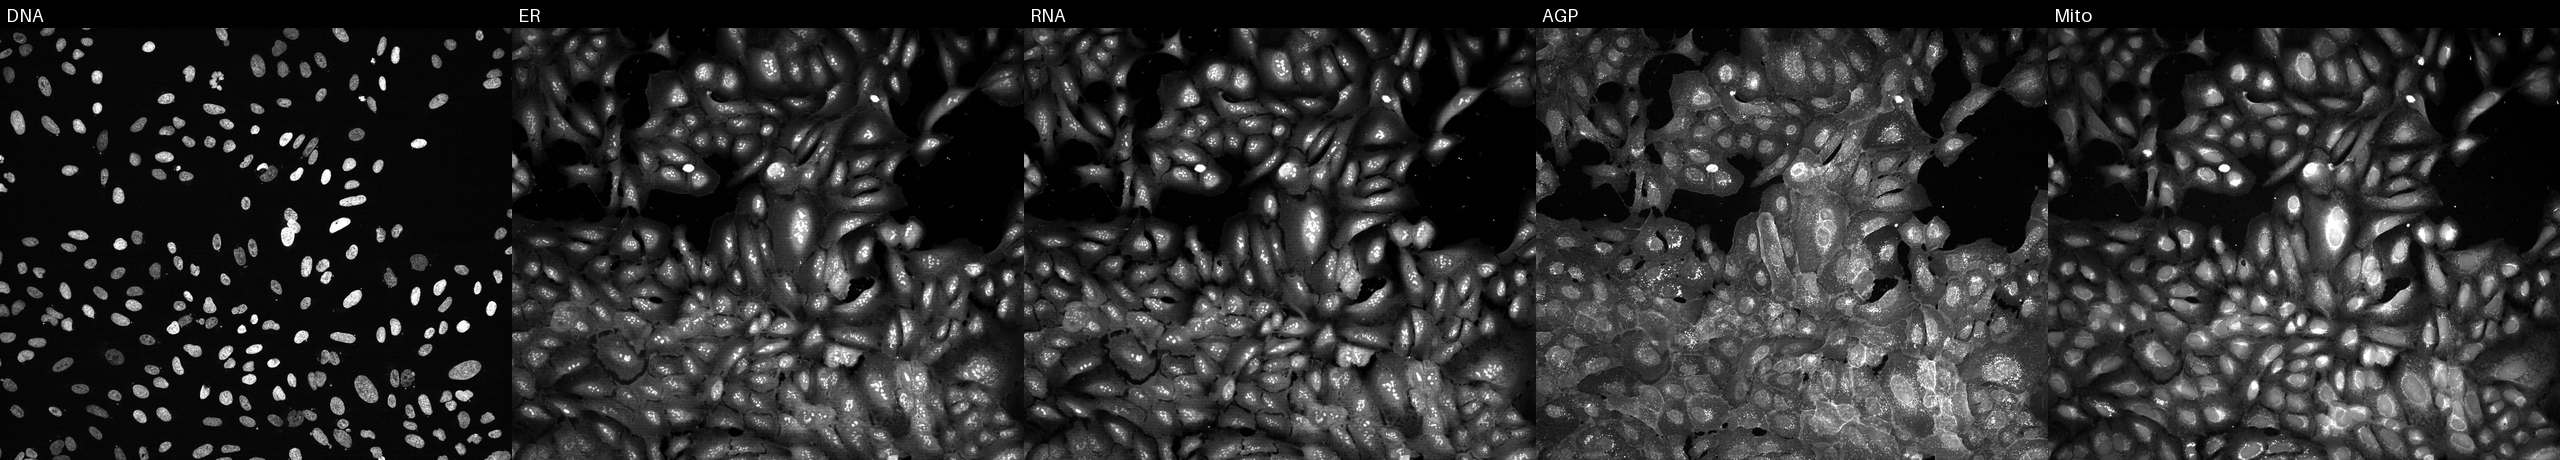
This image strip shows the five Cell Painting channels for a single field of U2OS cells with ERCC4 knocked out by CRISPR (JUMP id JCP2022_802167). Channels (left→right): DNA (nuclei); ER (endoplasmic reticulum); RNA (nucleoli and cytoplasmic RNA); AGP (actin cytoskeleton, Golgi, and plasma membrane); Mito (mitochondria).